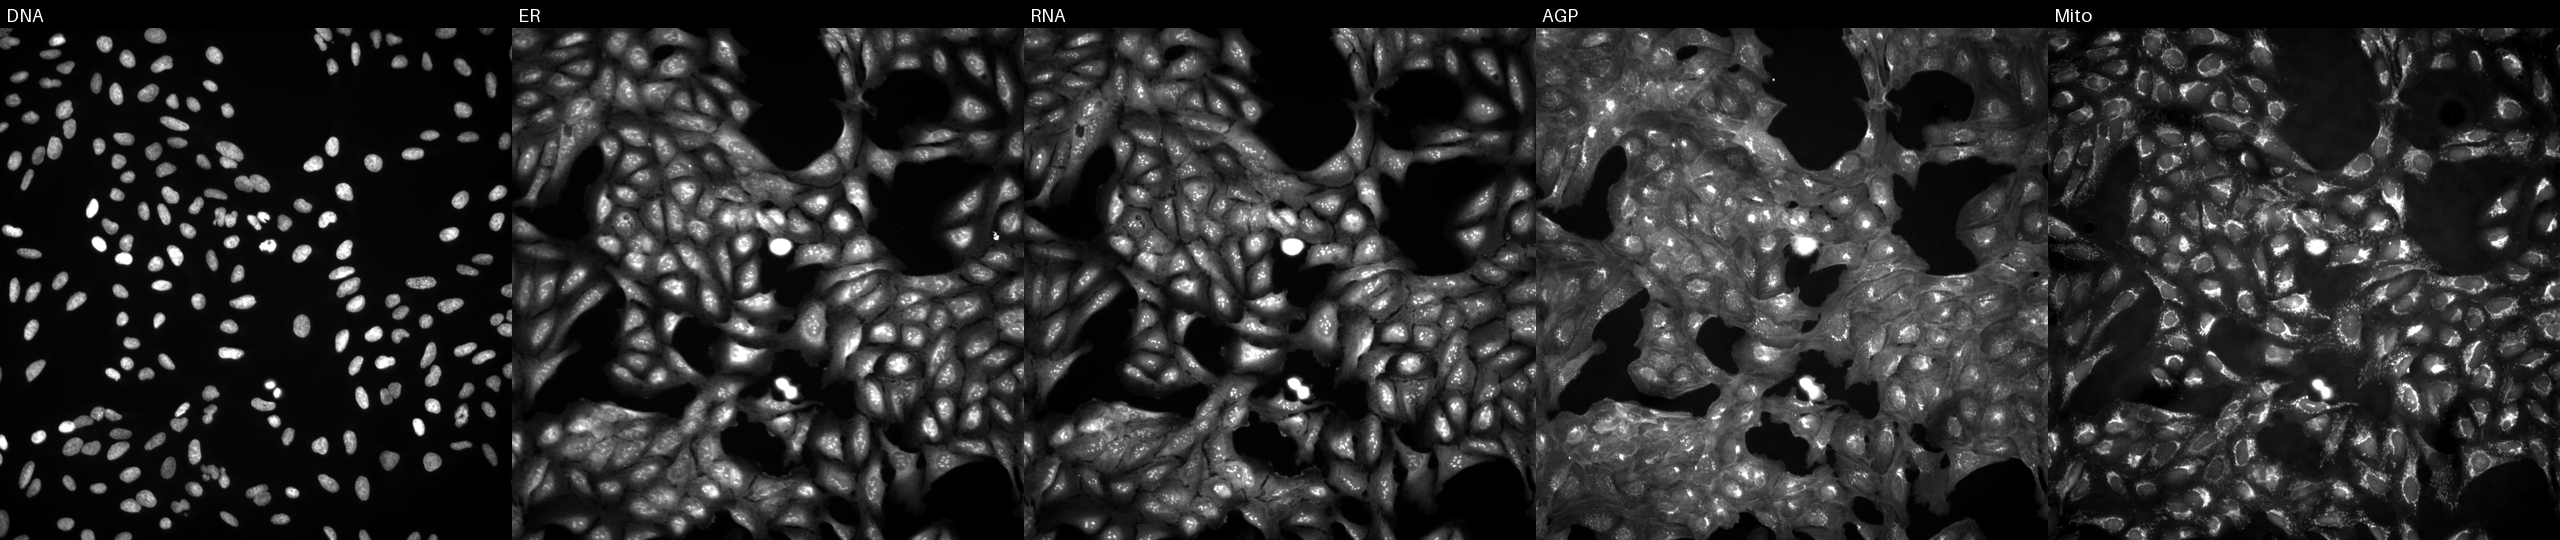
Channels (left→right): Hoechst 33342, concanavalin A, SYTO 14, phalloidin and WGA, MitoTracker. U2OS osteosarcoma cells in an empty control well (no perturbation) (JUMP id JCP2022_999999). Cell Painting assay, JUMP-CP dataset. Source 4, plate BR00123946, well L04.